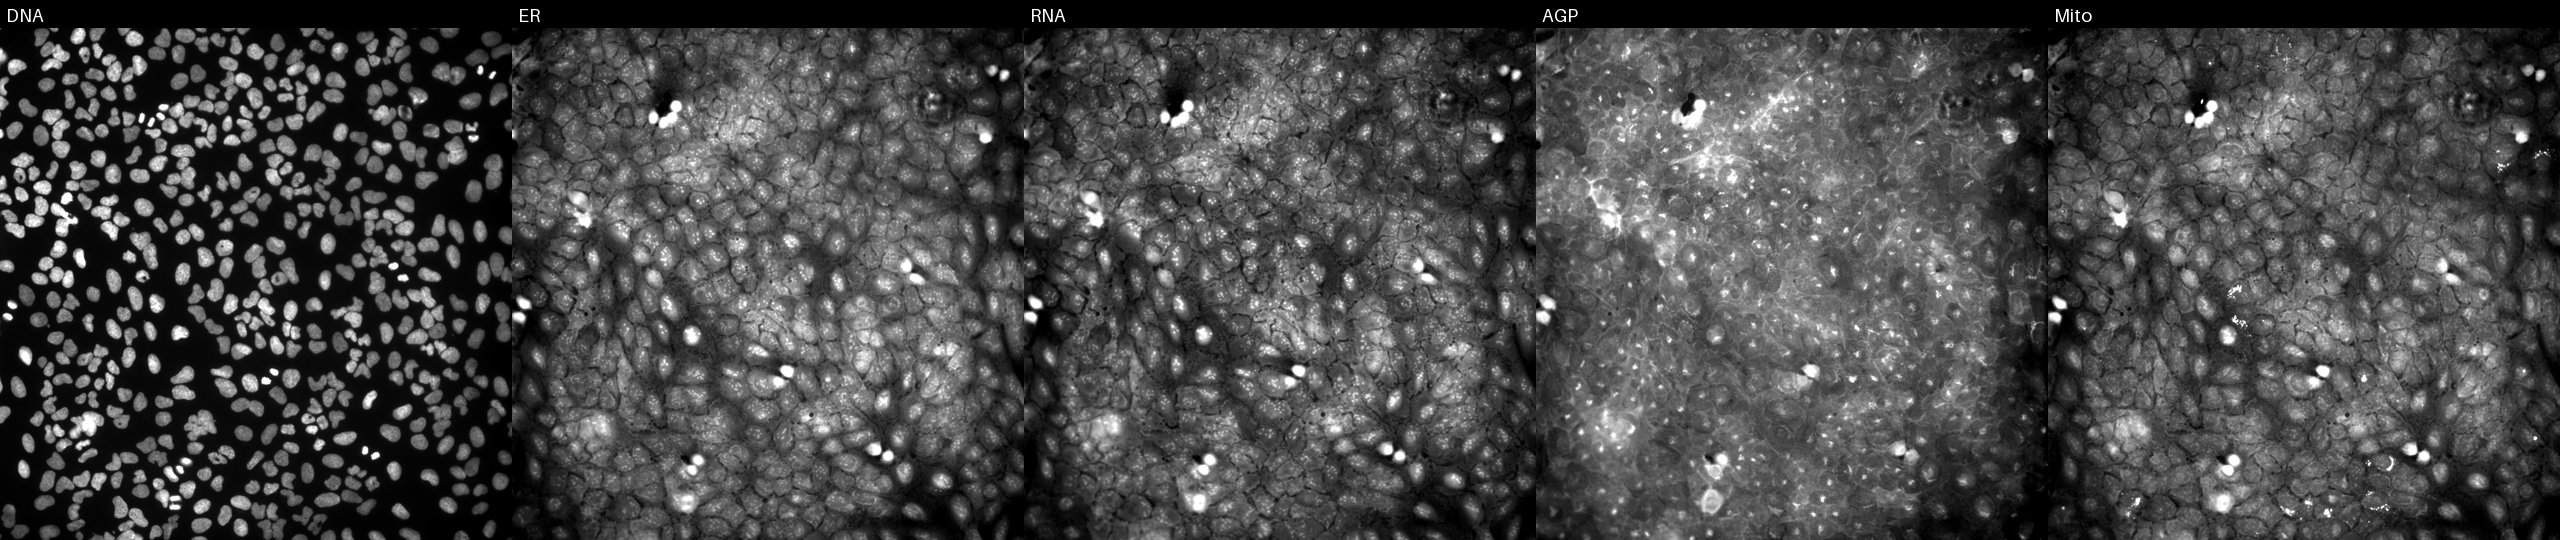
JUMP Cell Painting — COMPOUND plate. U2OS cells treated with a small-molecule compound (InChIKey ALHLIGUAFZYHII-UHFFFAOYSA-N) [SMILES: Cc1ccc(-n2c(O)cc(NCc3ccc4c(c3)OCO4)c2O)cc1Cl] (JUMP id JCP2022_002164). Panels show, left to right, DNA (nuclei); ER (endoplasmic reticulum); RNA (nucleoli and cytoplasmic RNA); AGP (actin cytoskeleton, Golgi, and plasma membrane); Mito (mitochondria).